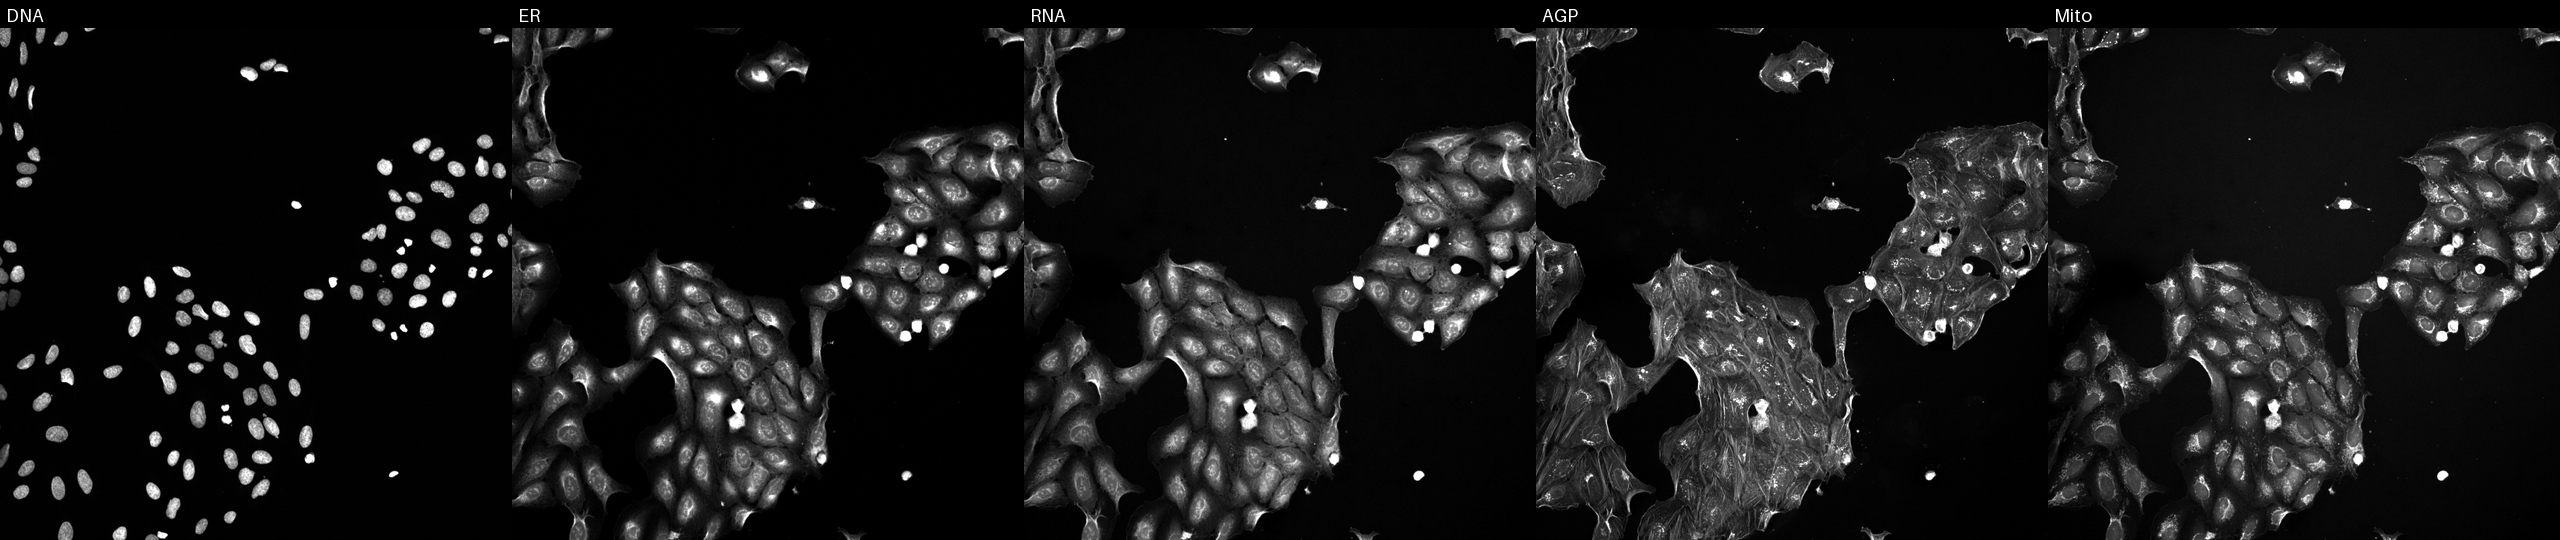
Panels show, left to right, DNA (nuclei); ER (endoplasmic reticulum); RNA (nucleoli and cytoplasmic RNA); AGP (actin cytoskeleton, Golgi, and plasma membrane); Mito (mitochondria). U2OS osteosarcoma cells treated with a small-molecule compound (InChIKey QUIIIYITNGOFEI-UHFFFAOYSA-N) (JUMP id JCP2022_075930). Cell Painting assay, JUMP-CP dataset.